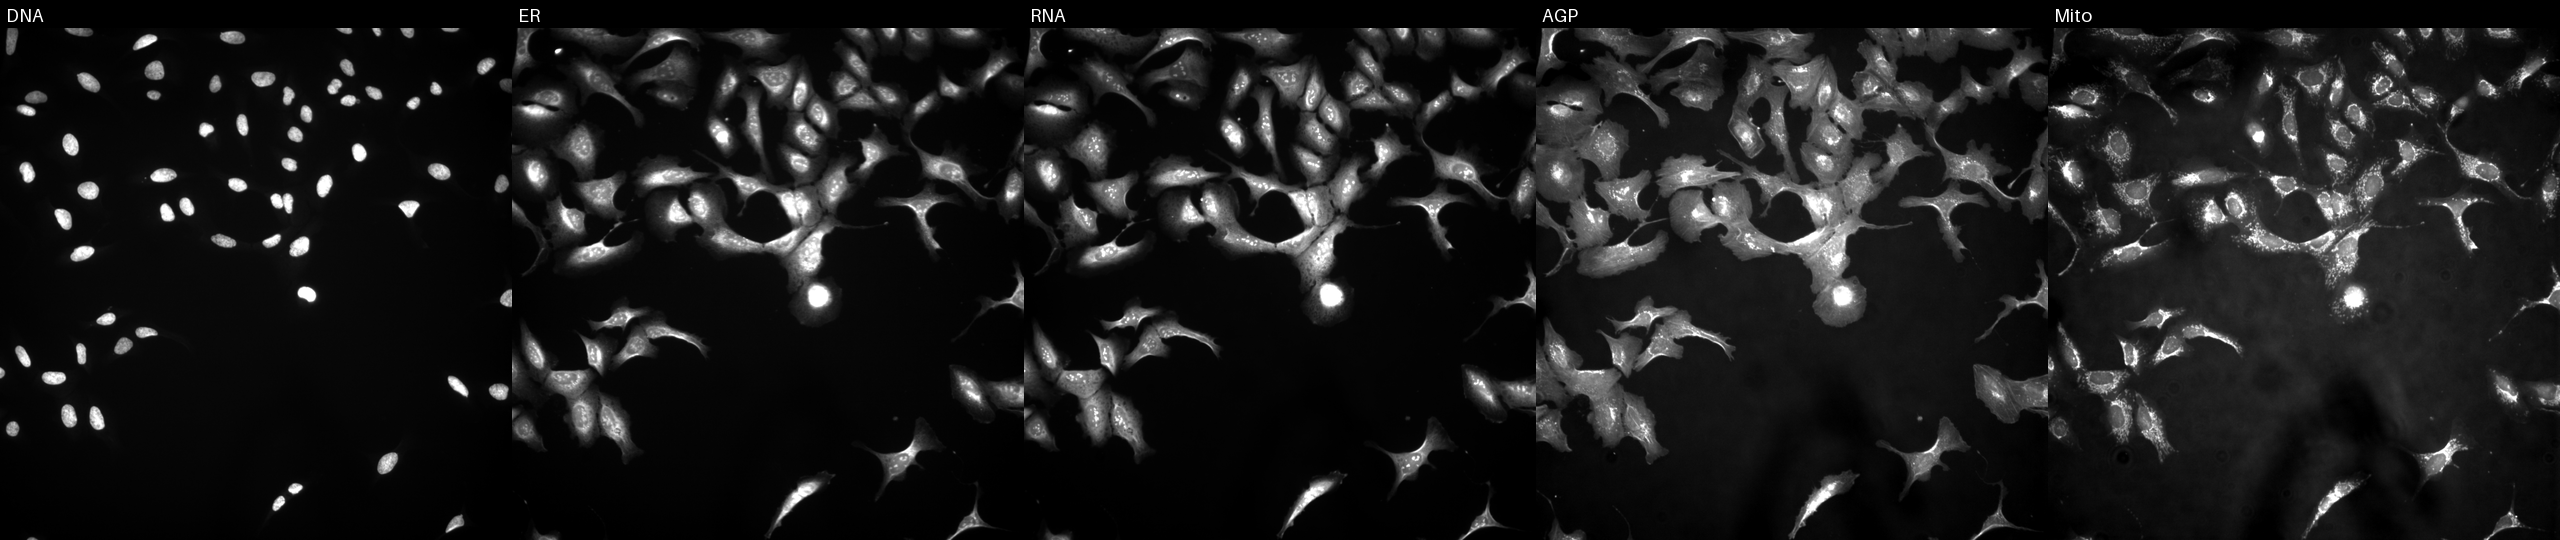
JUMP Cell Painting — ORF plate. U2OS cells with FGF12 overexpressed (ORF) (JUMP id JCP2022_905808). Panels show, left to right, Hoechst 33342, concanavalin A, SYTO 14, phalloidin and WGA, MitoTracker.